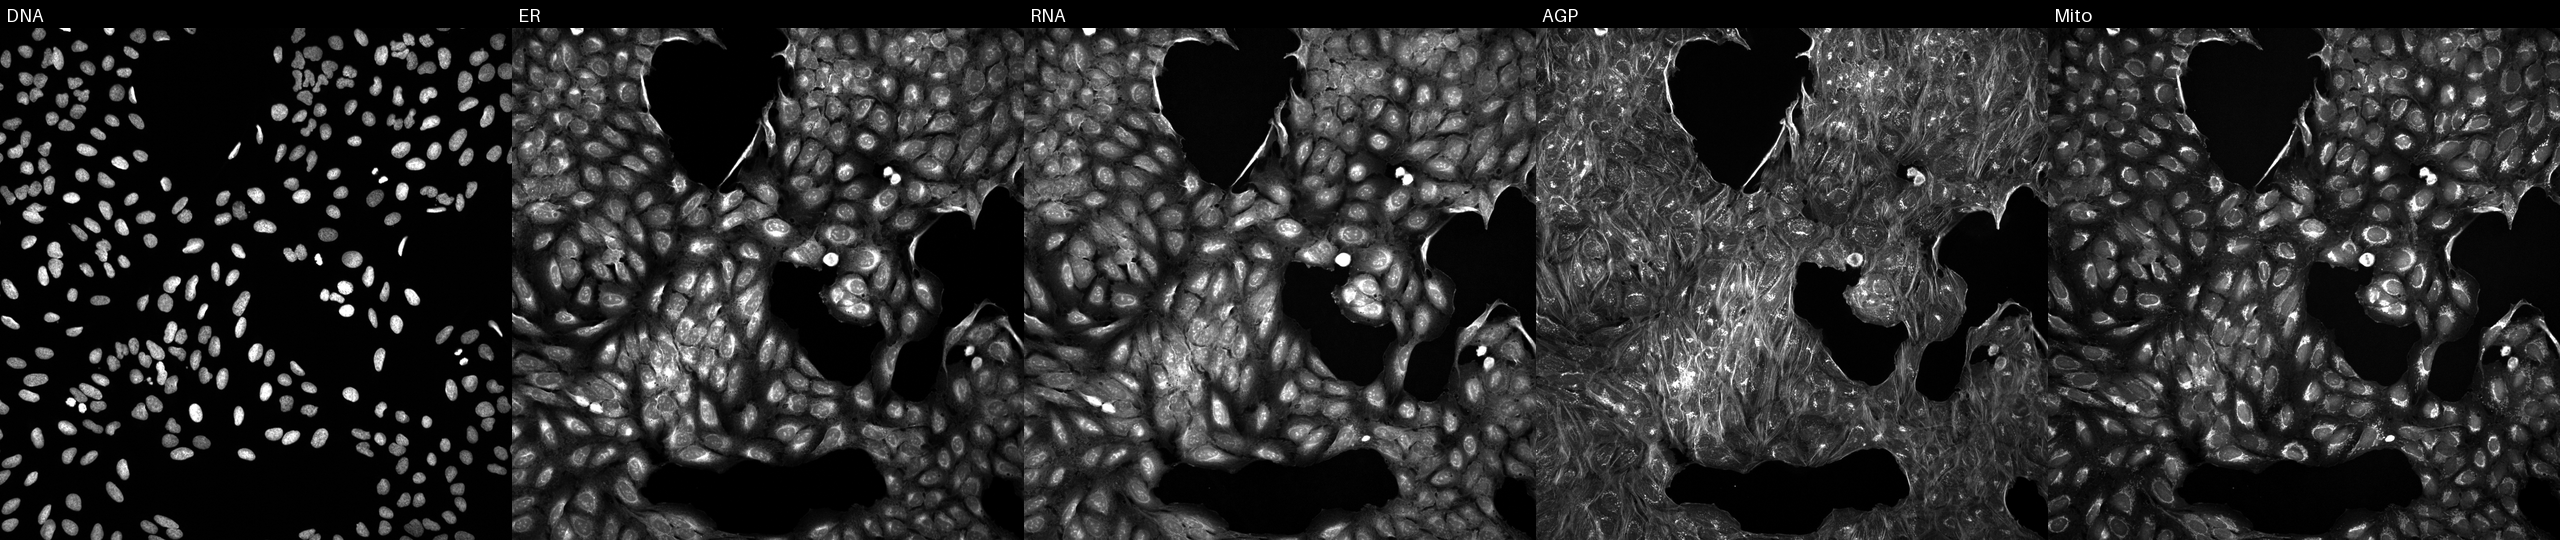
This image strip shows the five Cell Painting channels for a single field of U2OS cells perturbed with a small-molecule compound (InChIKey MXJWRABVEGLYDG-UHFFFAOYSA-N). Panels show, left to right, Hoechst 33342, concanavalin A, SYTO 14, phalloidin and WGA, MitoTracker.